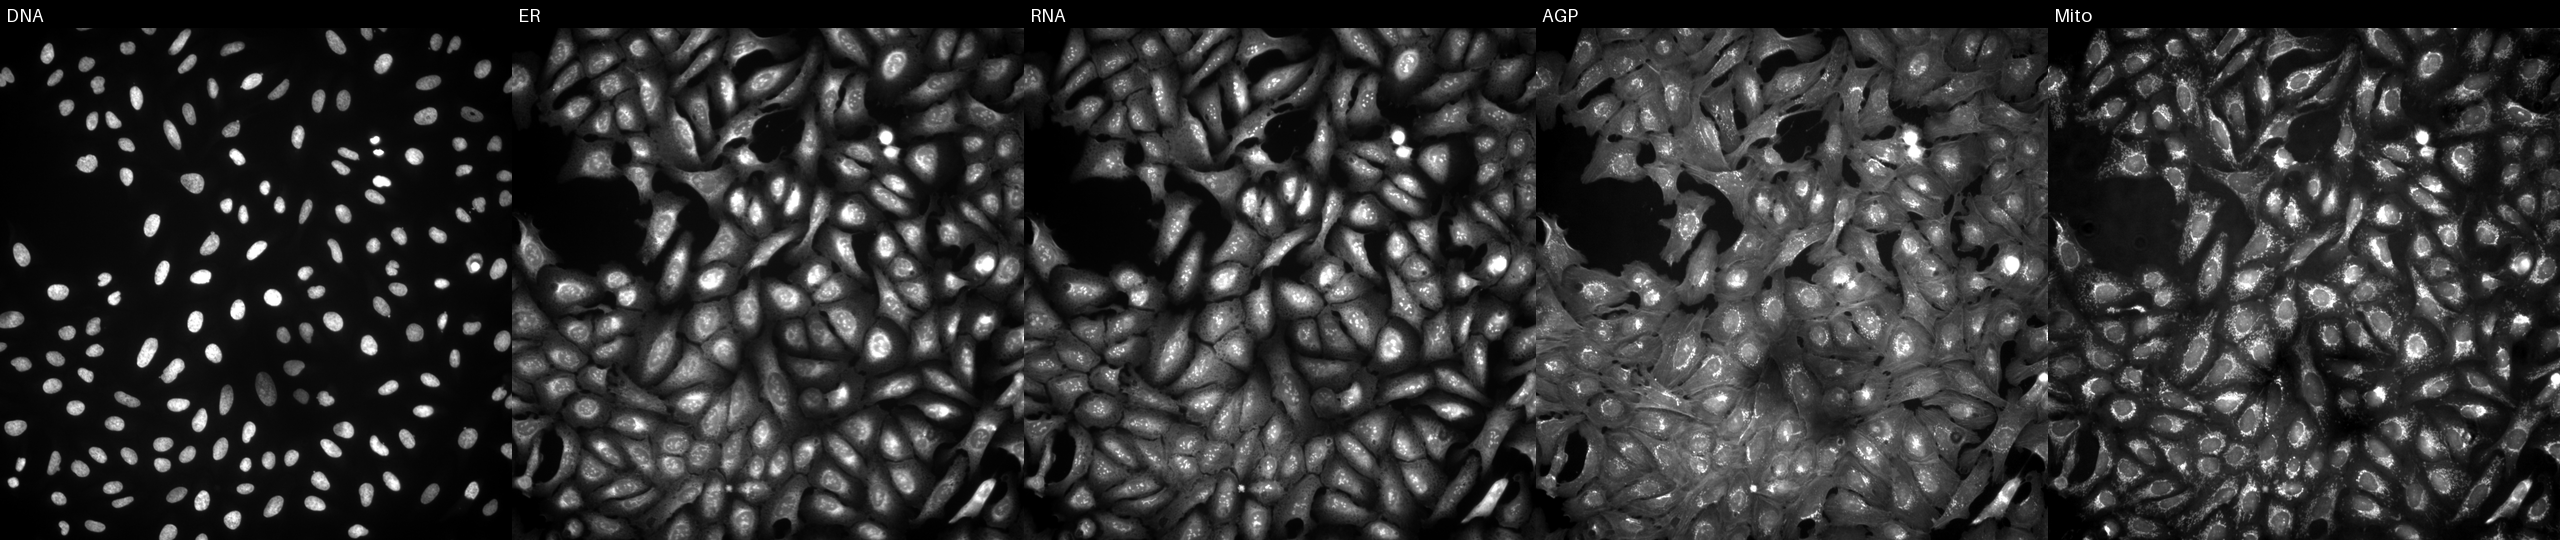
Panels show, left to right, DNA (nuclei); ER (endoplasmic reticulum); RNA (nucleoli and cytoplasmic RNA); AGP (actin cytoskeleton, Golgi, and plasma membrane); Mito (mitochondria). U2OS osteosarcoma cells with XLOC_l2_013931 overexpressed (ORF). Cell Painting assay, JUMP-CP dataset. Source 4, plate BR00124790, well A11.